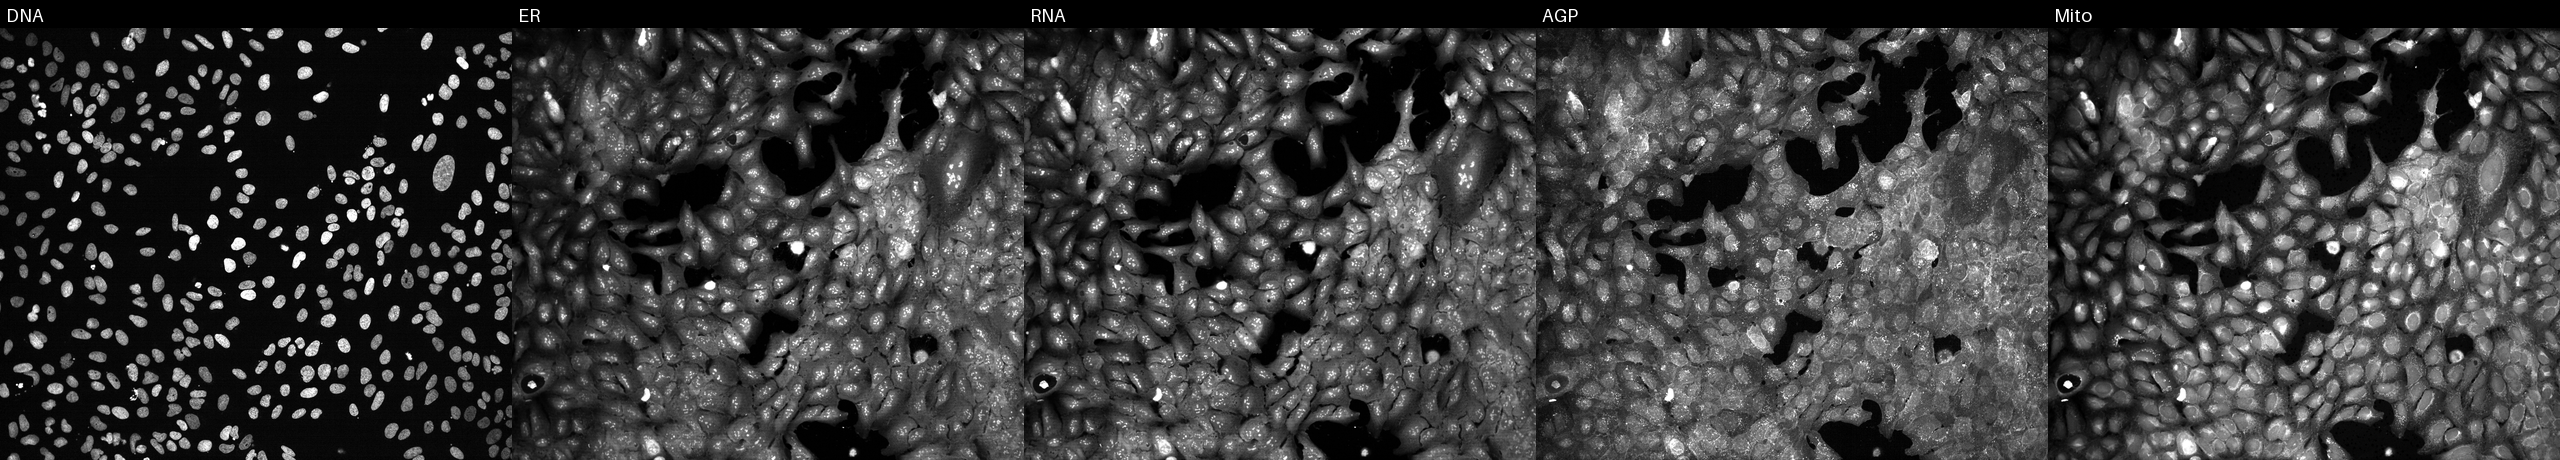
The five panels, left to right, show DNA, ER, RNA, AGP, and Mito. U2OS osteosarcoma cells following CRISPR knockout of GNAI3. Cell Painting assay, JUMP-CP dataset. Source 13, plate CP-CC9-R1-02, well H19.